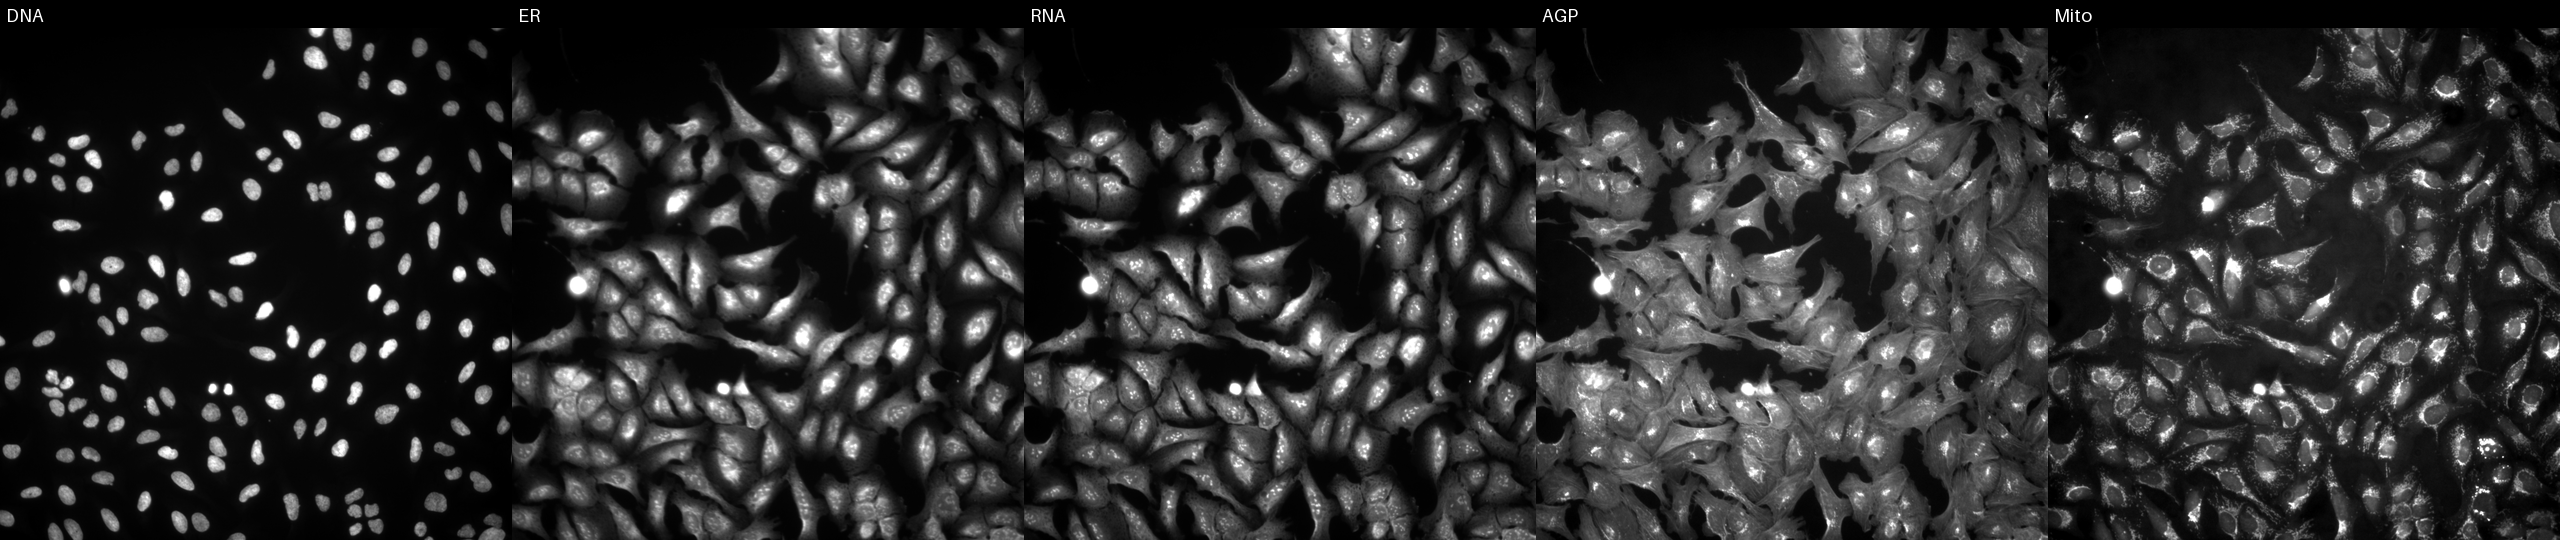
Five-channel Cell Painting image of U2OS cells transduced with an ORF construct for FAM166A (JUMP id JCP2022_905283). From left to right: Hoechst 33342, concanavalin A, SYTO 14, phalloidin and WGA, MitoTracker.